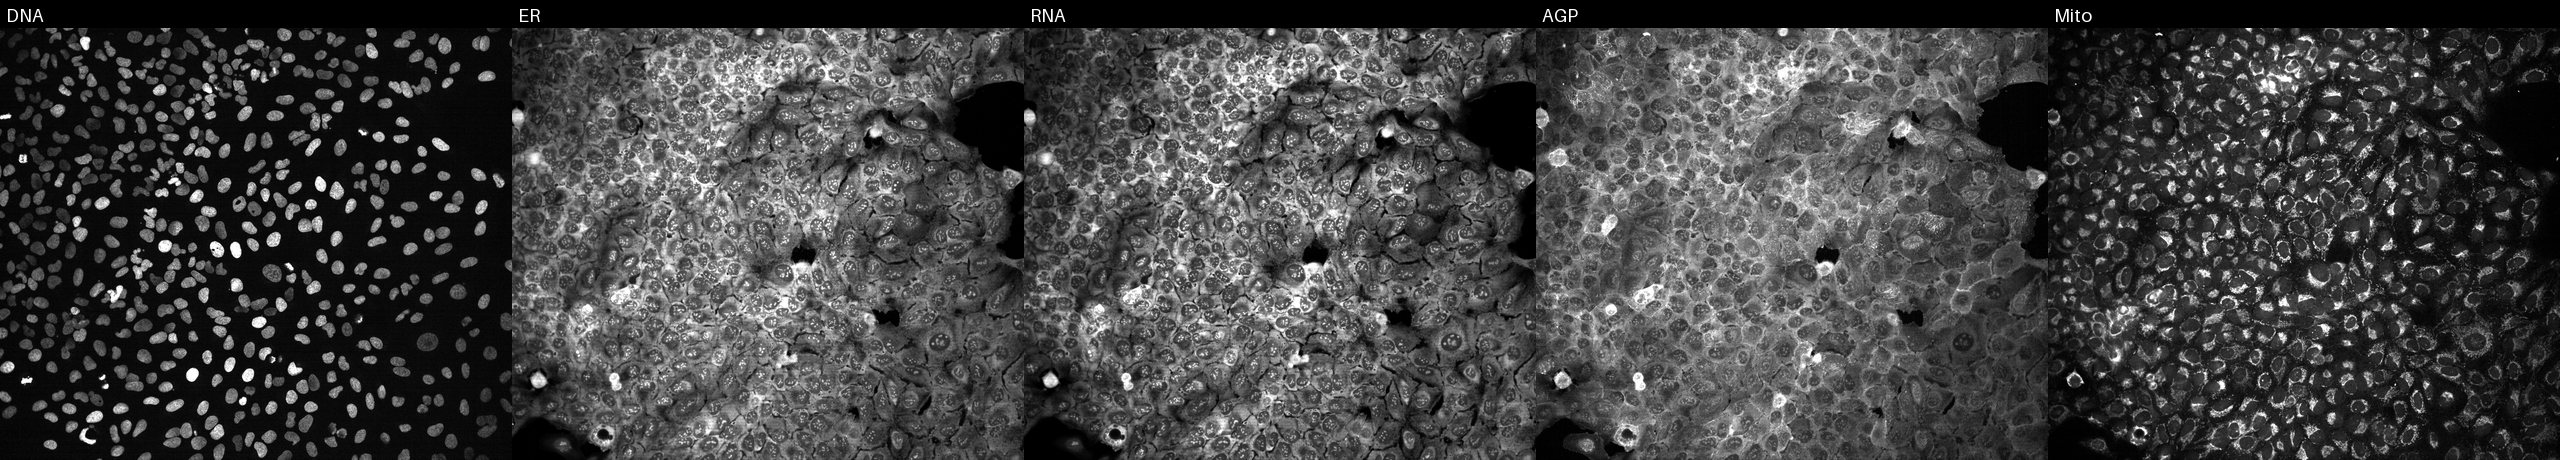
JUMP Cell Painting — CRISPR plate. U2OS cells with a non-targeting CRISPR guide (negative control) (JUMP id JCP2022_800002). Panels show, left to right, DNA, ER, RNA, AGP, and Mito.